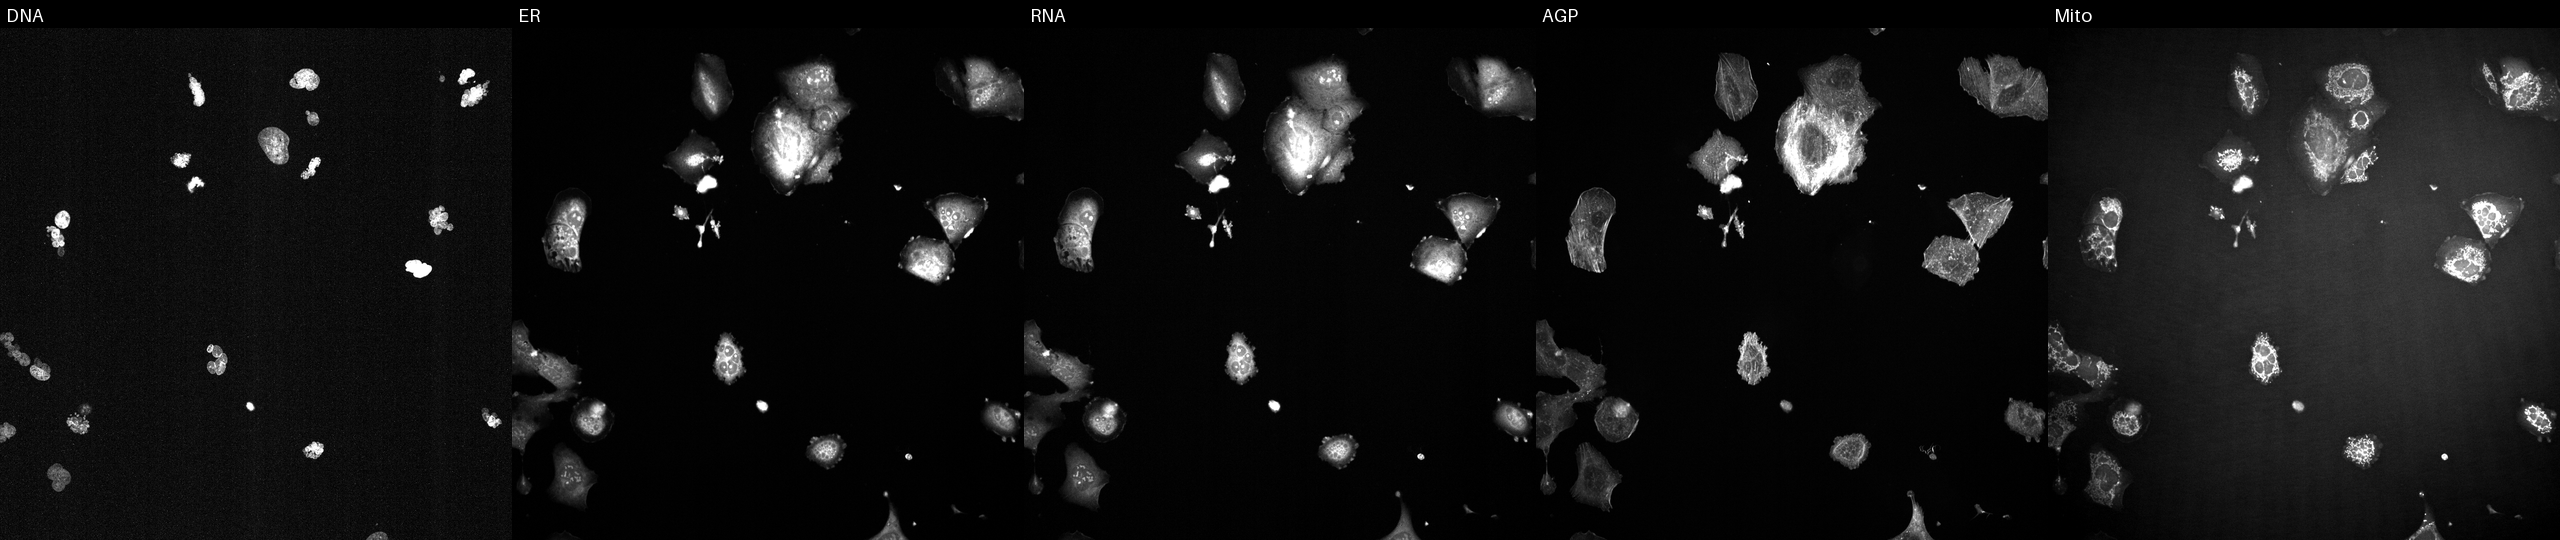
Five-channel Cell Painting image of U2OS cells perturbed with a small-molecule compound (InChIKey RAOCRURYZCVHMG-UHFFFAOYSA-N) [SMILES: CCCOc1ccc2[nH]c(=NC(=O)OC)[nH]c2c1] (JUMP id JCP2022_077096). Panels show, left to right, DNA, ER, RNA, AGP, and Mito. Source 2, plate 1053599503, well F11.